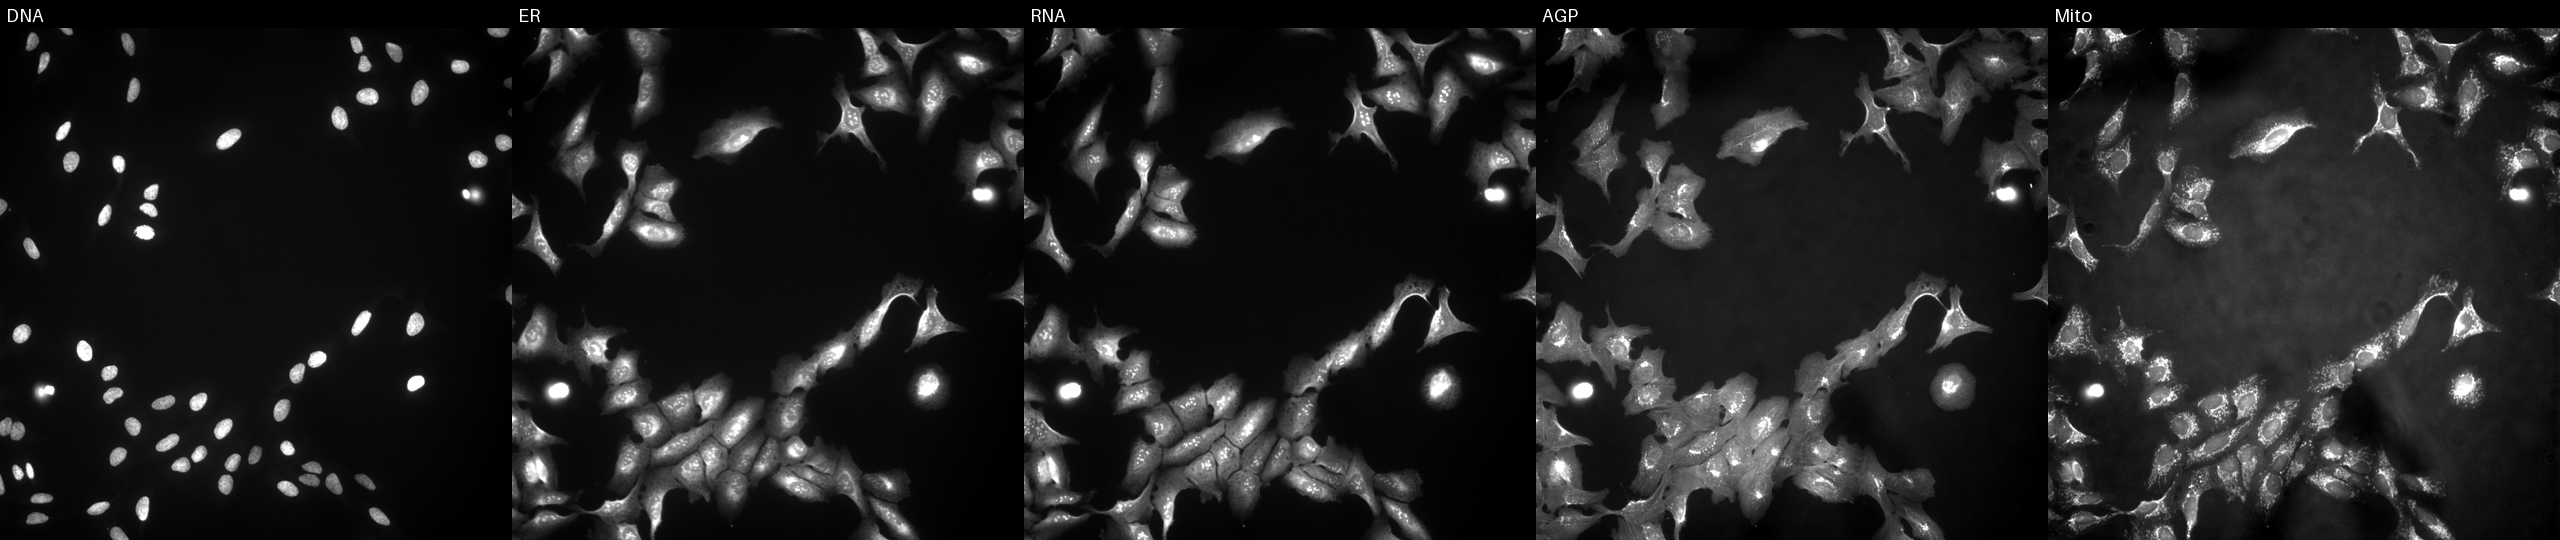
Five-channel Cell Painting image of U2OS cells transduced with an ORF construct for ABLIM1 (JUMP id JCP2022_910205). From left to right: Hoechst 33342, concanavalin A, SYTO 14, phalloidin and WGA, MitoTracker. Source 4, plate BR00123506, well K06.